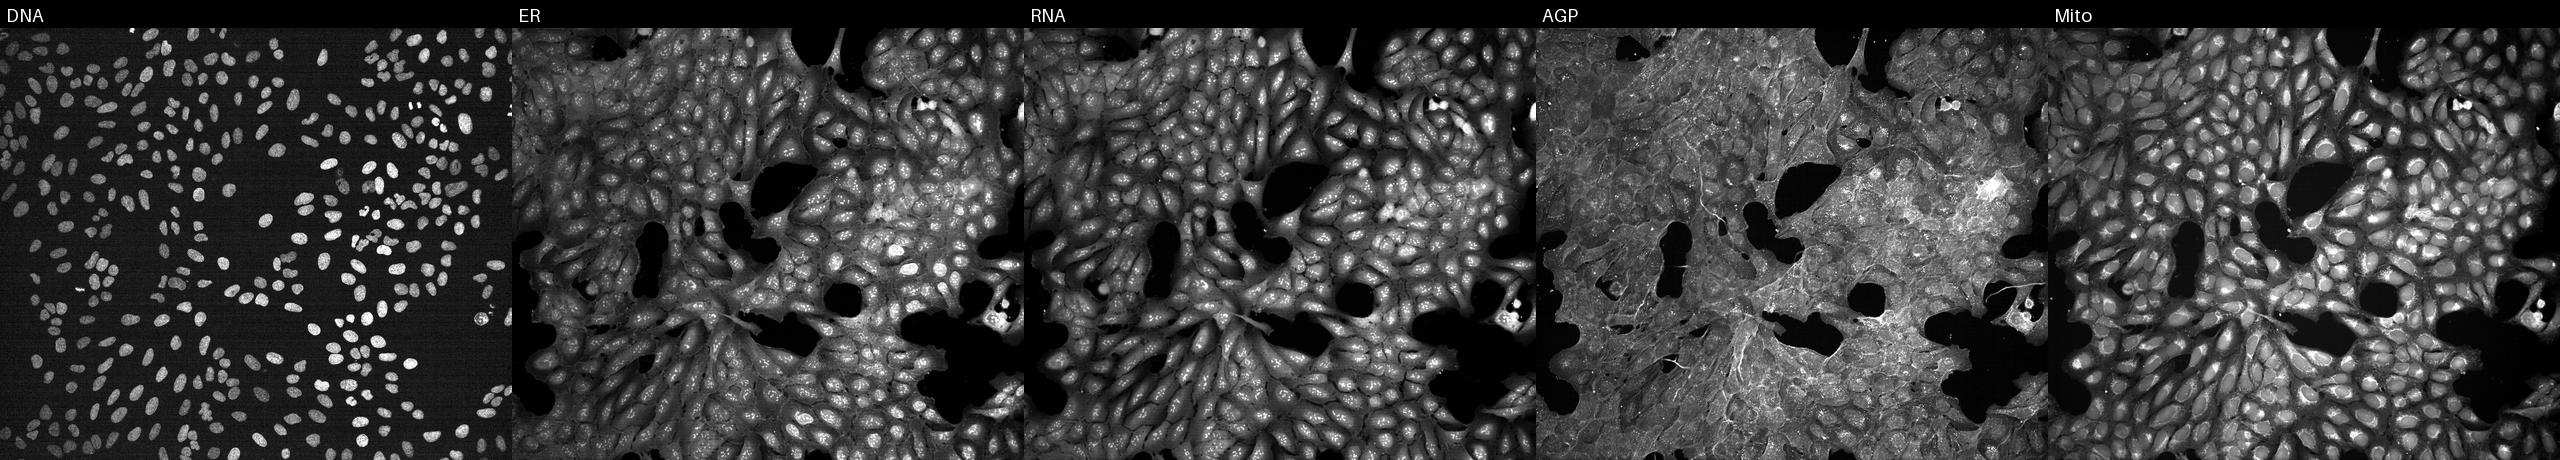
Panels show, left to right, DNA, ER, RNA, AGP, and Mito. U2OS osteosarcoma cells treated with a small-molecule compound (InChIKey NCEXYHBECQHGNR-UHFFFAOYSA-N). Cell Painting assay, JUMP-CP dataset.